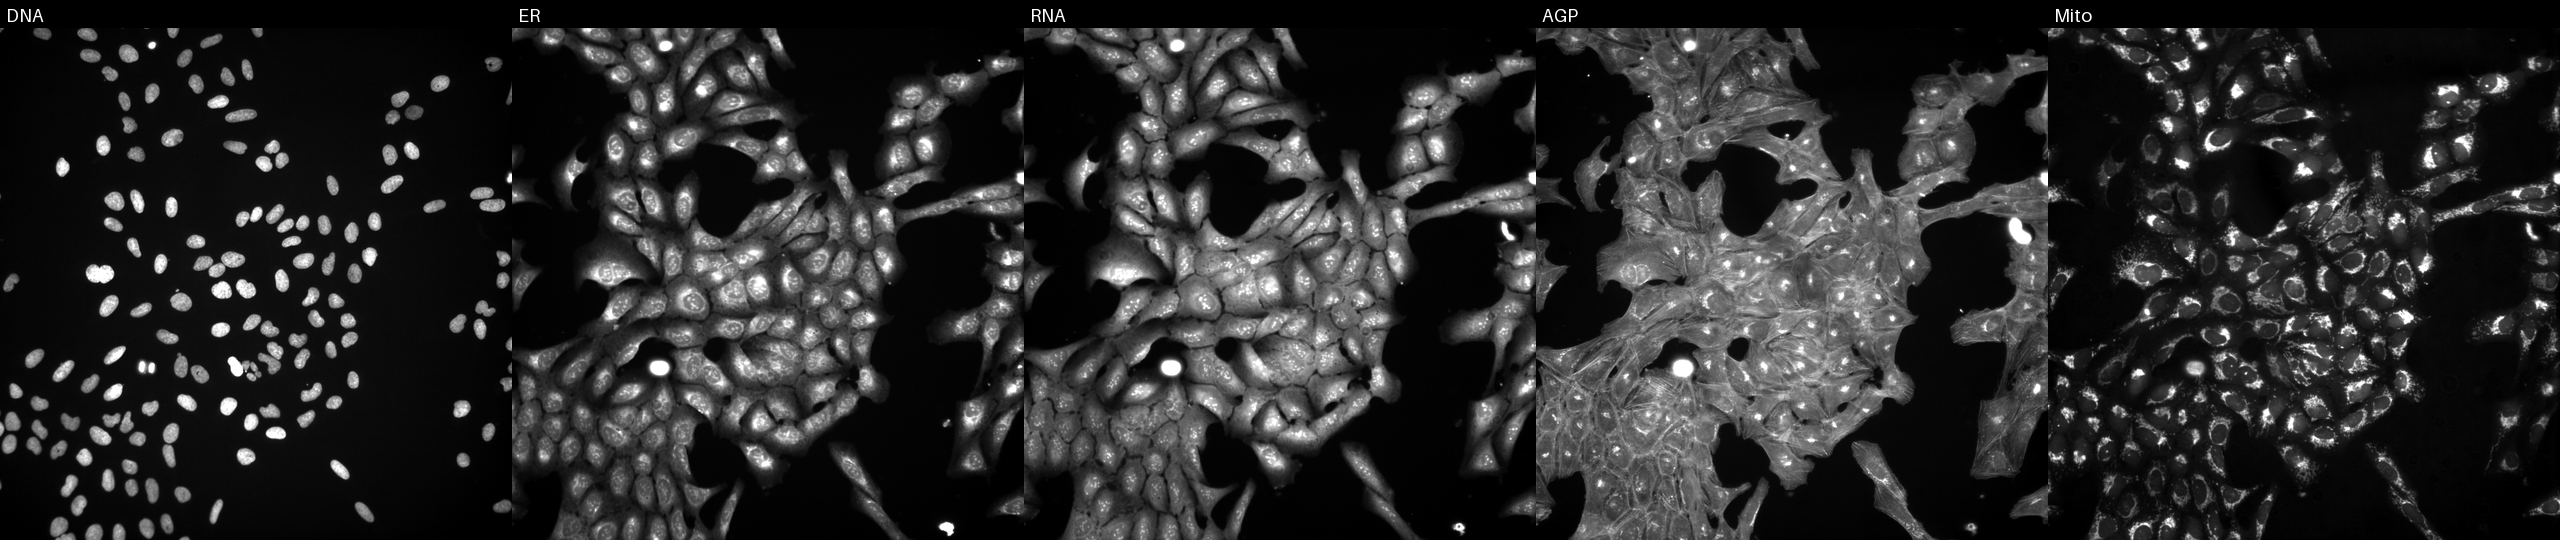
High-content fluorescence microscopy (Cell Painting). Cell line: U2OS. Perturbation: perturbed with a small-molecule compound. The five panels, left to right, show Hoechst 33342, concanavalin A, SYTO 14, phalloidin and WGA, MitoTracker. Source 3, plate JCPQC053, well J18.